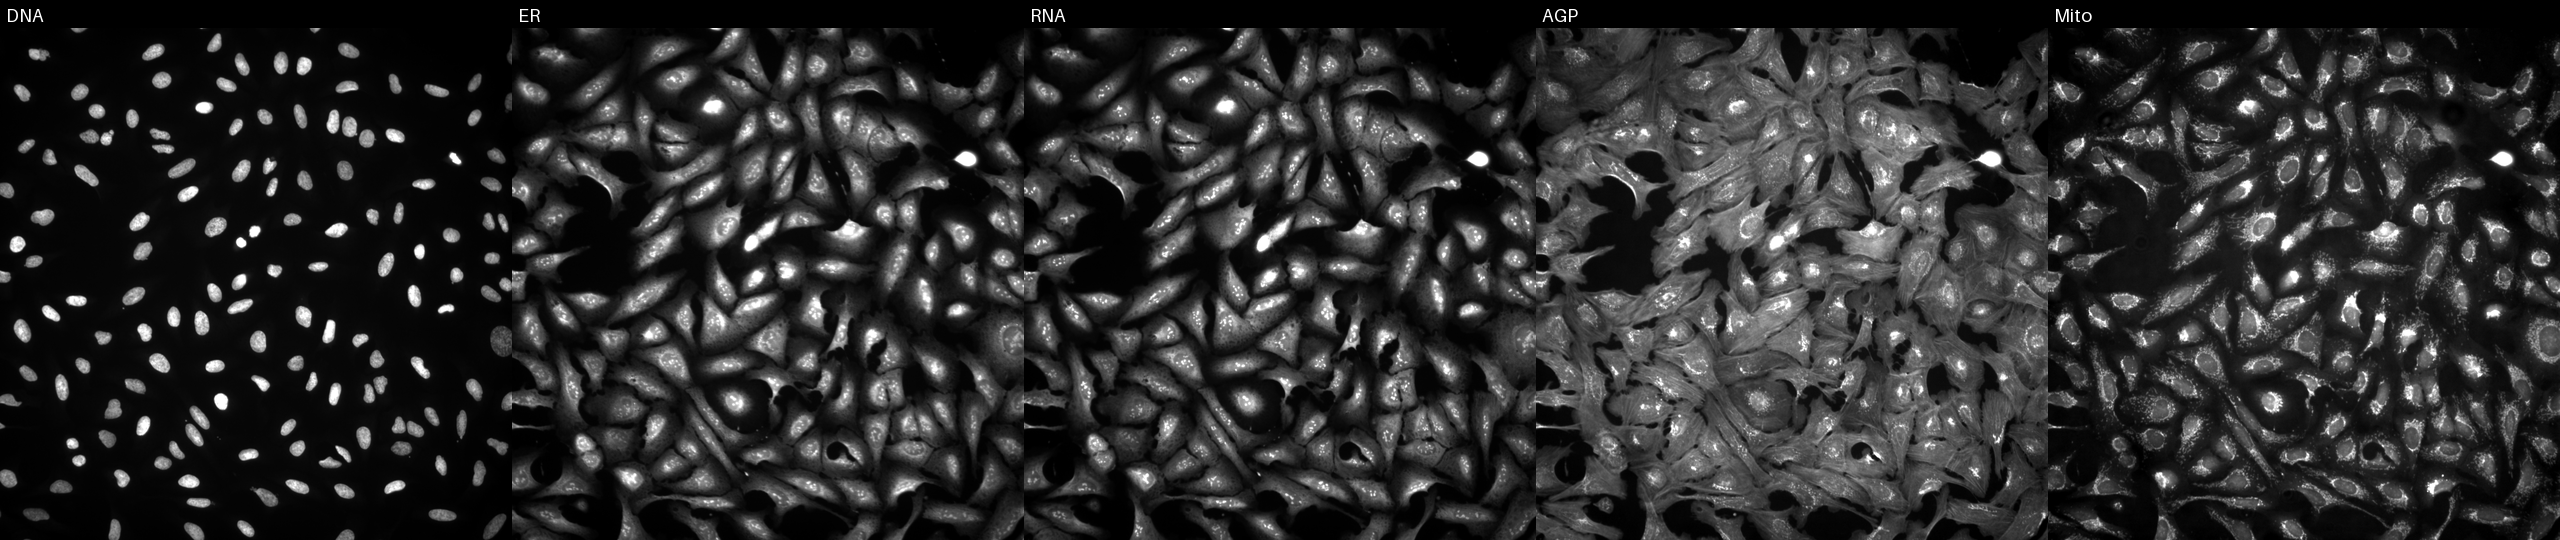
Five-channel Cell Painting image of U2OS cells overexpressing GFER via ORF transduction (JUMP id JCP2022_910107). Panels show, left to right, DNA (nuclei); ER (endoplasmic reticulum); RNA (nucleoli and cytoplasmic RNA); AGP (actin cytoskeleton, Golgi, and plasma membrane); Mito (mitochondria).